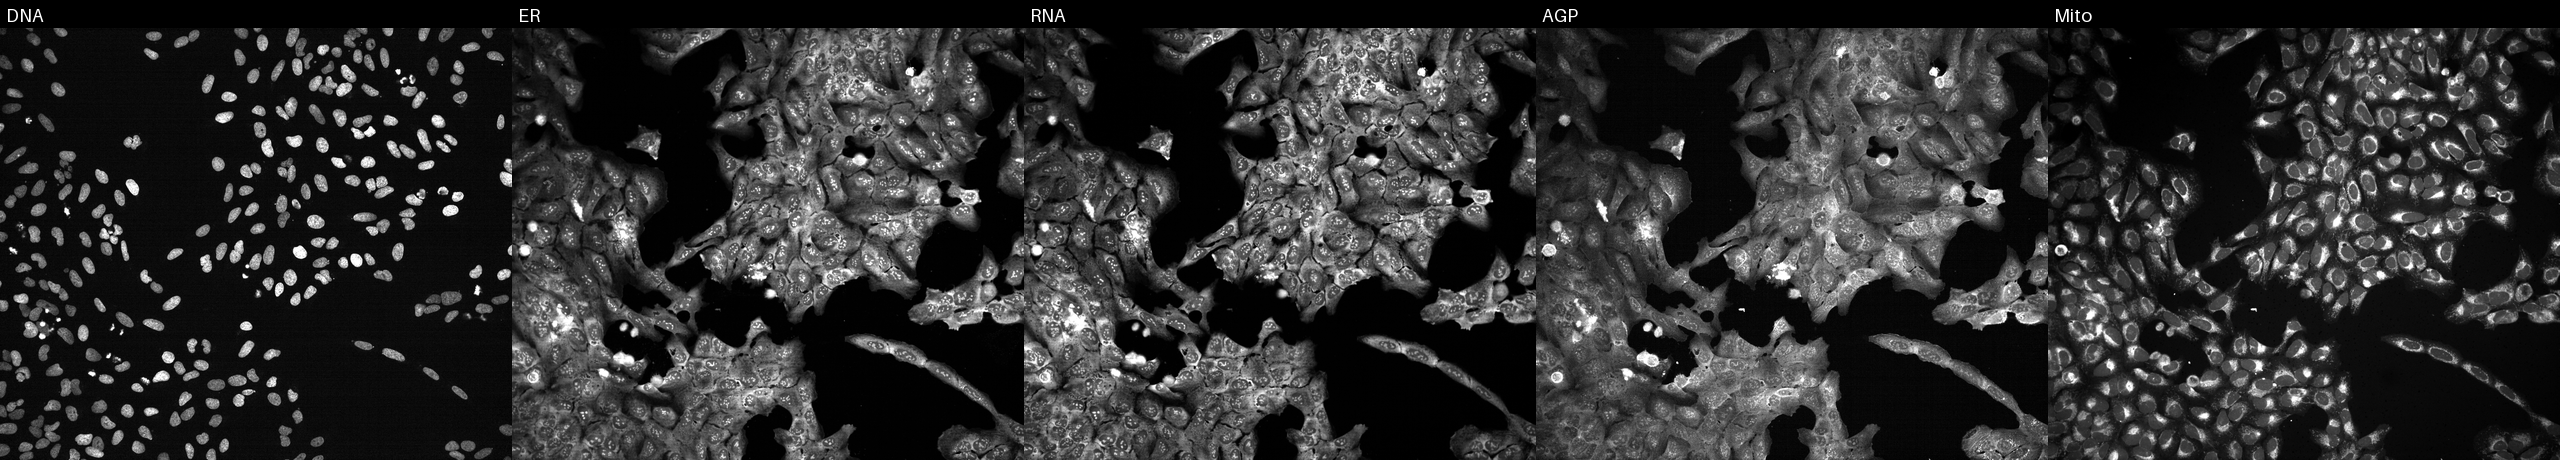
U2OS cells, Cell Painting assay, following CRISPR knockout of DHX15 (JUMP id JCP2022_801797). Panels show, left to right, DNA, ER, RNA, AGP, and Mito. Each panel is percentile-stretched 16-bit fluorescence.